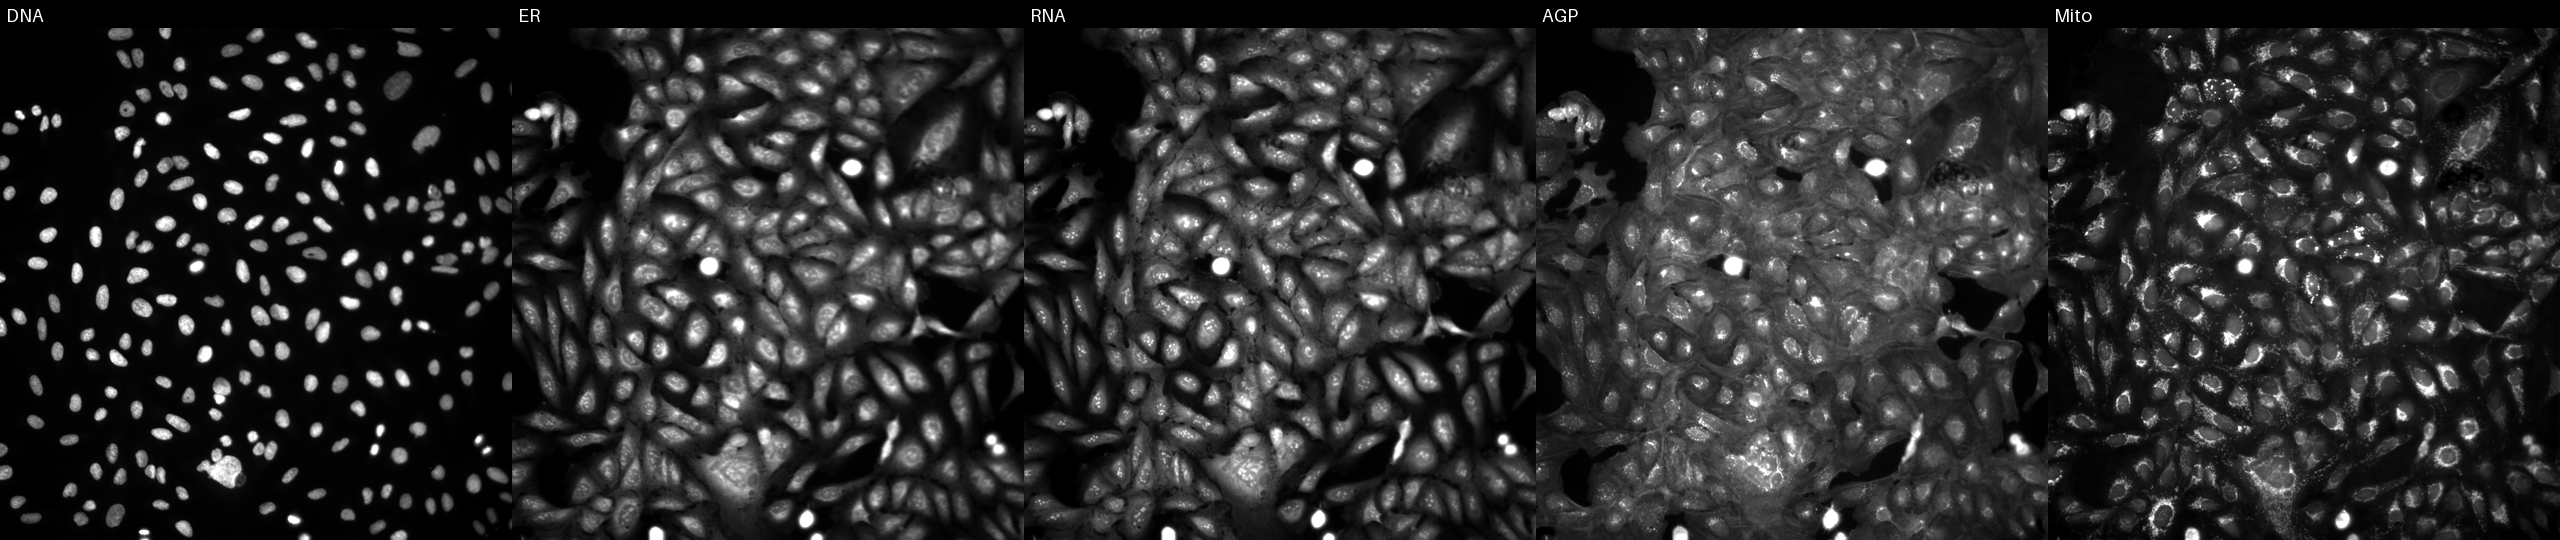
High-content fluorescence microscopy (Cell Painting). Cell line: U2OS. Perturbation: untreated (empty-well control). Channels (left→right): Hoechst 33342, concanavalin A, SYTO 14, phalloidin and WGA, MitoTracker. Source 4, plate BR00124793, well G23.